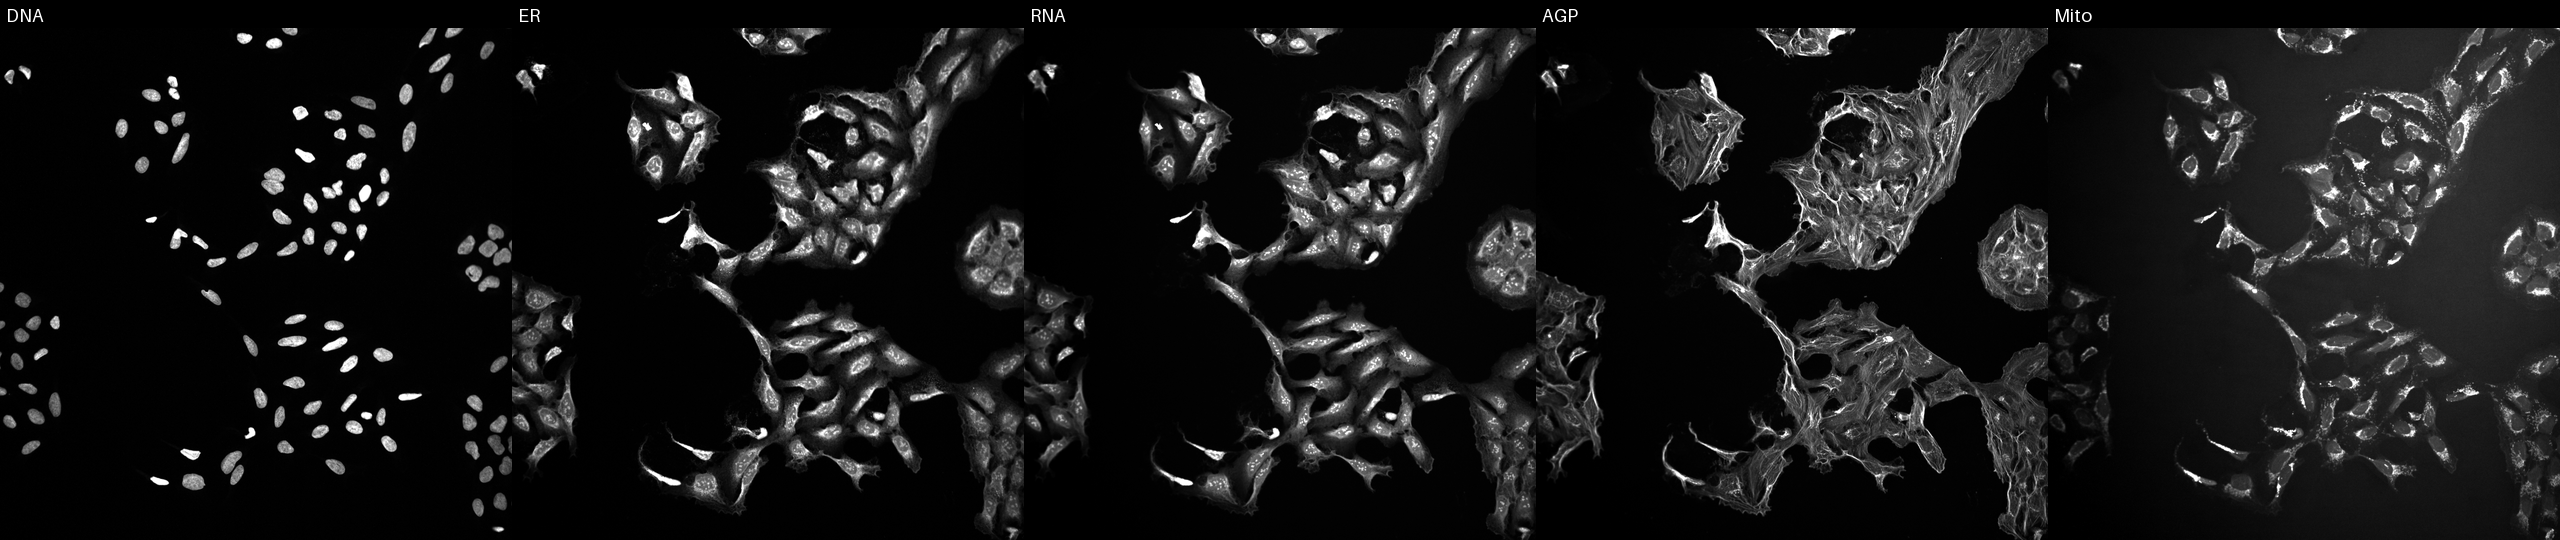
The five panels, left to right, show Hoechst 33342, concanavalin A, SYTO 14, phalloidin and WGA, MitoTracker. U2OS osteosarcoma cells treated with a small-molecule compound (InChIKey LPGBXHWIQNZEJB-UHFFFAOYSA-N) (JUMP id JCP2022_050873). Cell Painting assay, JUMP-CP dataset.